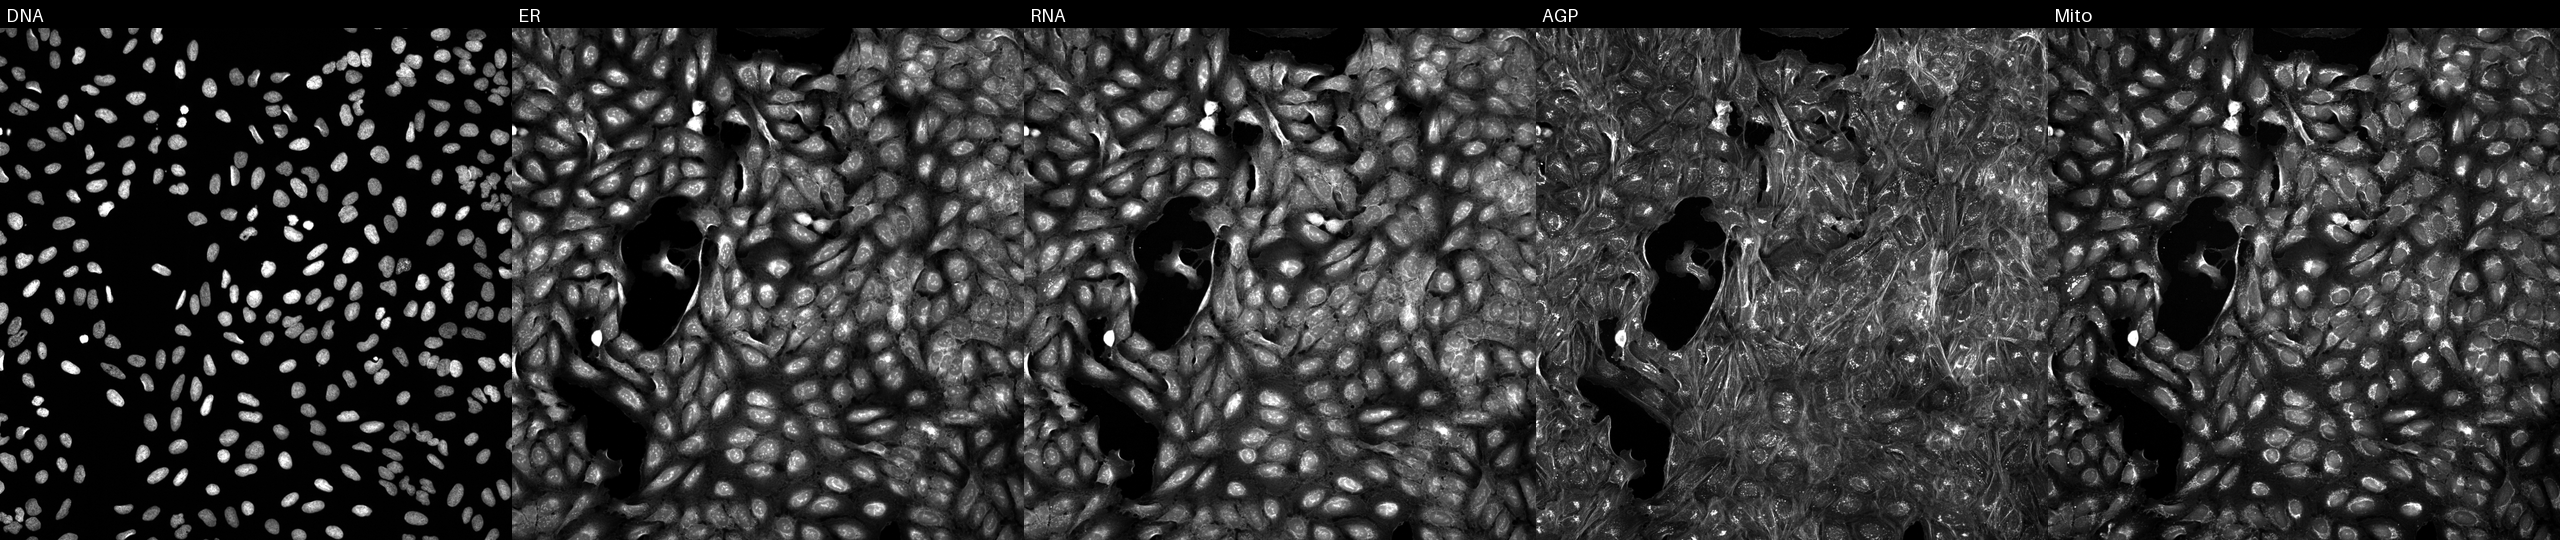
Five-channel Cell Painting image of U2OS cells perturbed with a small-molecule compound (JUMP id JCP2022_079681). From left to right: DNA, ER, RNA, AGP, and Mito. Source 5, plate APTJUM105, well H06.